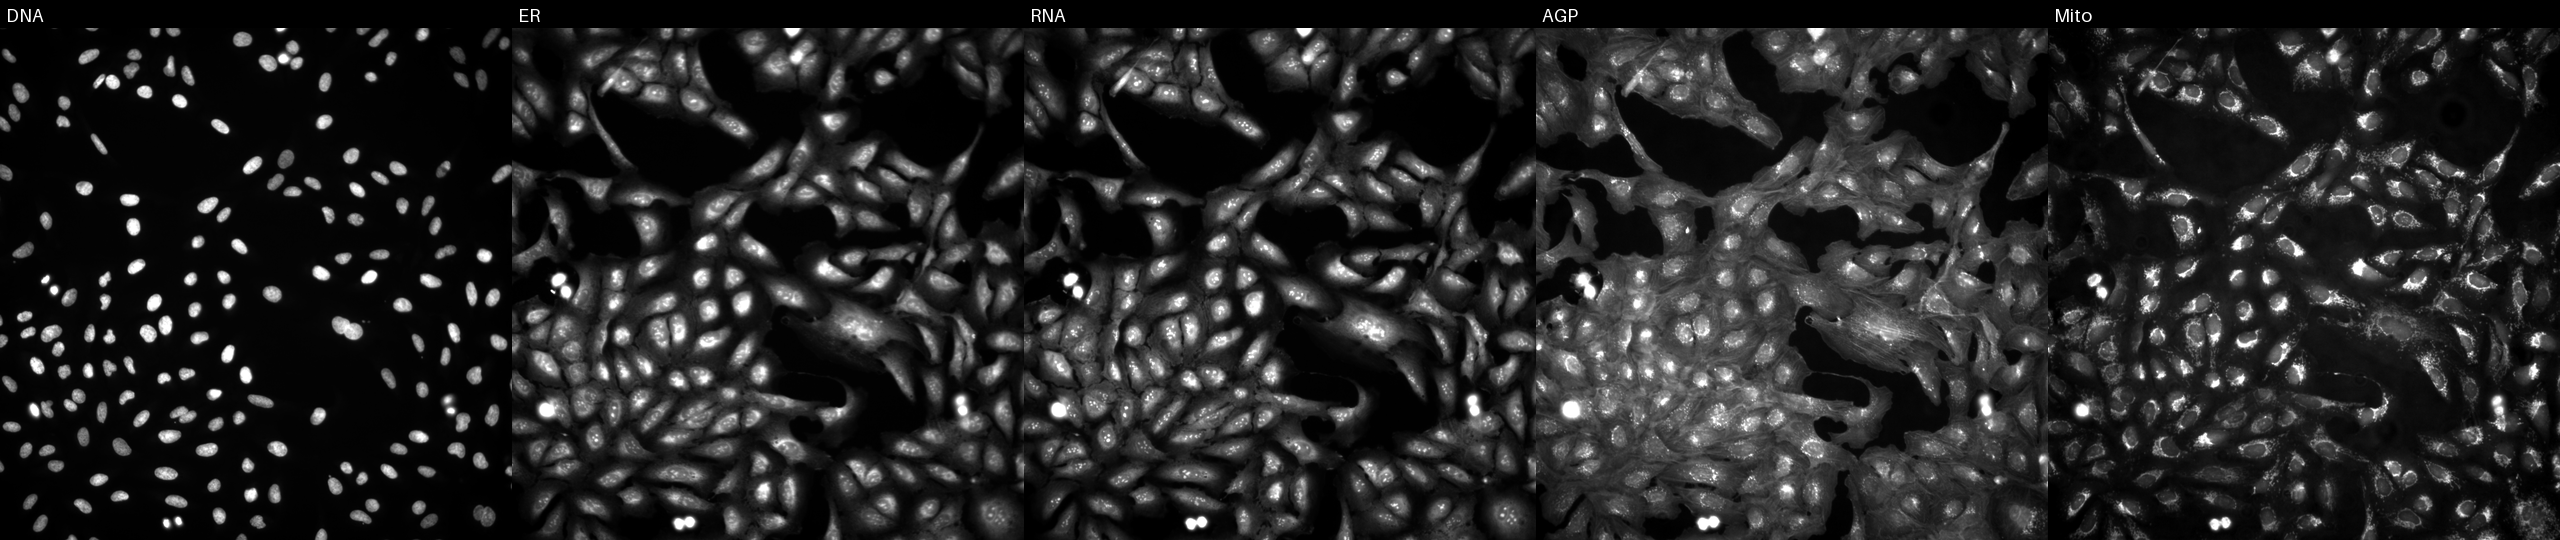
From left to right: DNA (nuclei); ER (endoplasmic reticulum); RNA (nucleoli and cytoplasmic RNA); AGP (actin cytoskeleton, Golgi, and plasma membrane); Mito (mitochondria). U2OS osteosarcoma cells in an empty control well (no perturbation). Cell Painting assay, JUMP-CP dataset.